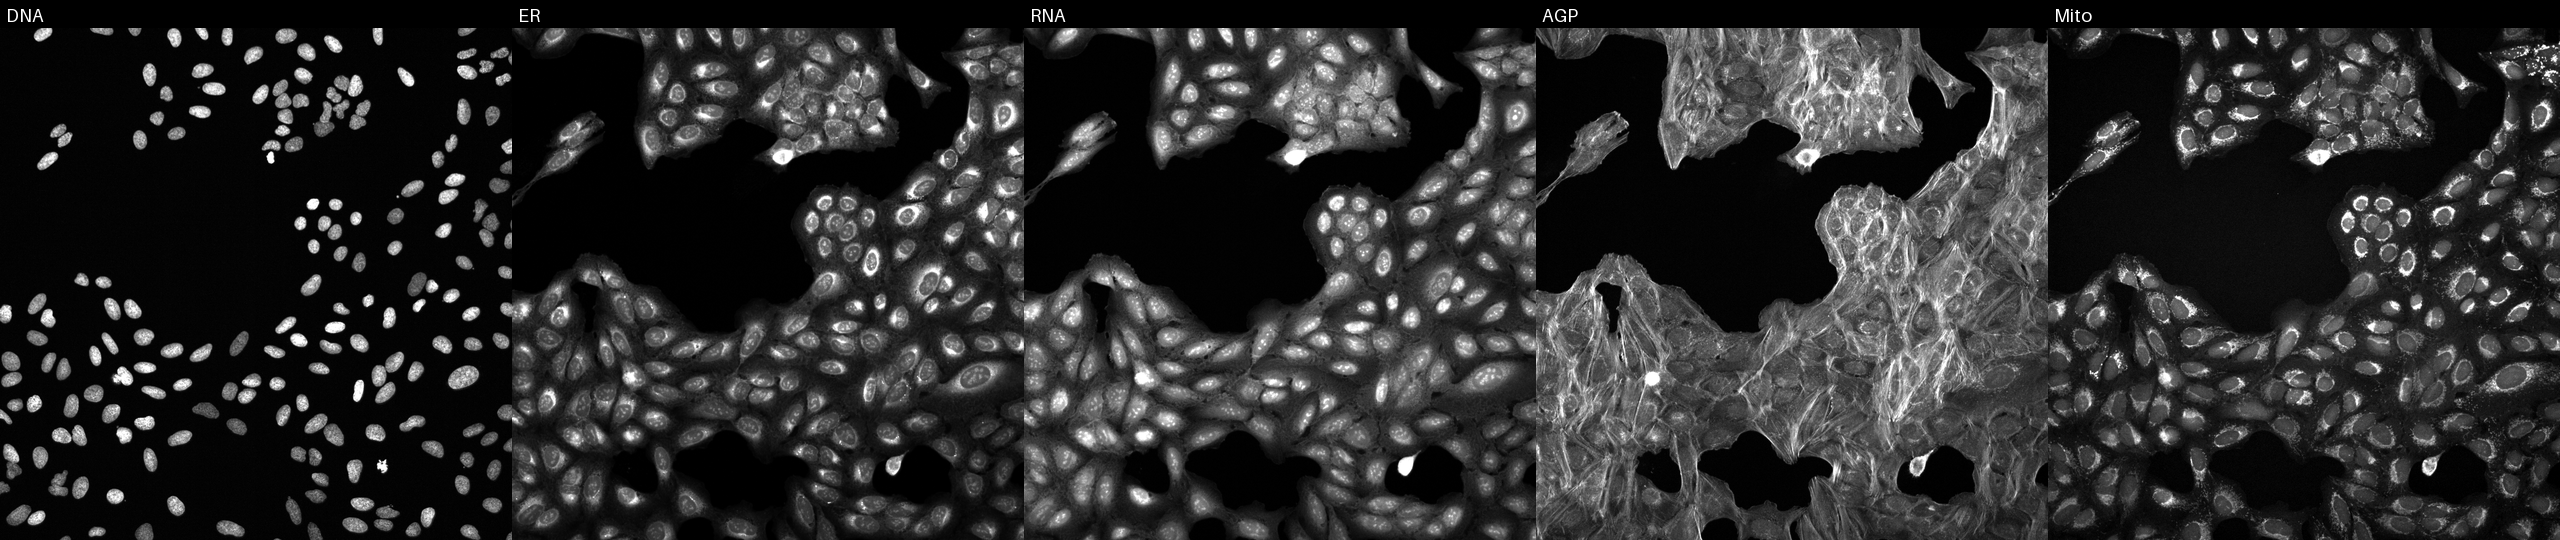
Five-channel Cell Painting image of U2OS cells perturbed with a small-molecule compound (InChIKey RYEFFICCPKWYML-UHFFFAOYSA-N) (JUMP id JCP2022_081496). Panels show, left to right, DNA, ER, RNA, AGP, and Mito. Source 6, plate 110000293093, well M09.